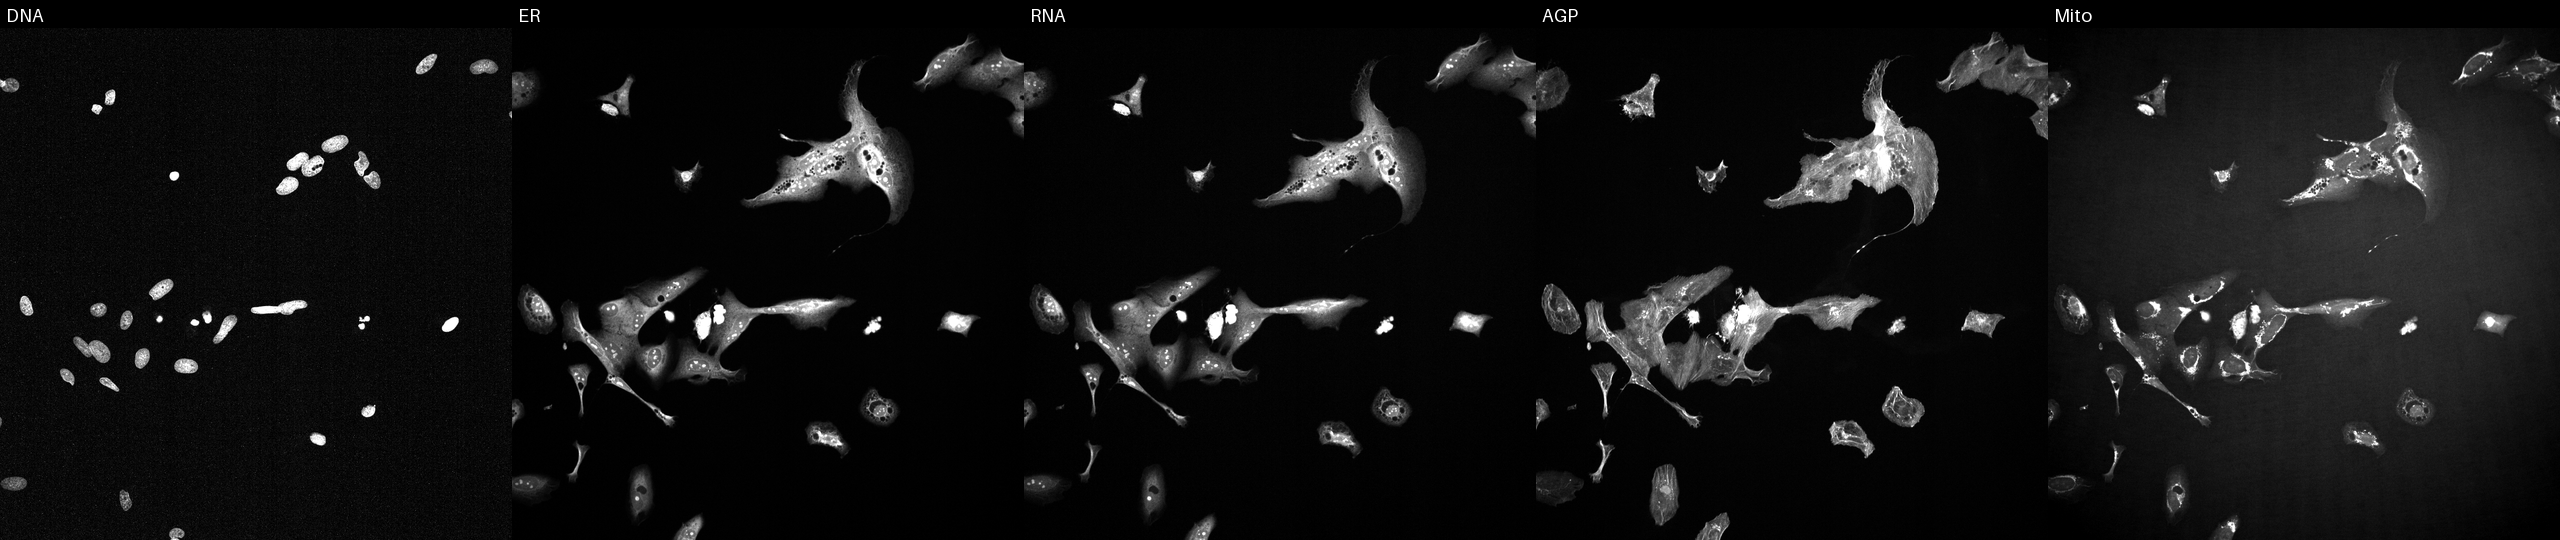
The five panels, left to right, show Hoechst 33342, concanavalin A, SYTO 14, phalloidin and WGA, MitoTracker. U2OS osteosarcoma cells treated with a small-molecule compound (InChIKey MNYJJHBAEYKXEG-UHFFFAOYSA-N). Cell Painting assay, JUMP-CP dataset. Source 2, plate 1053599503, well B22.